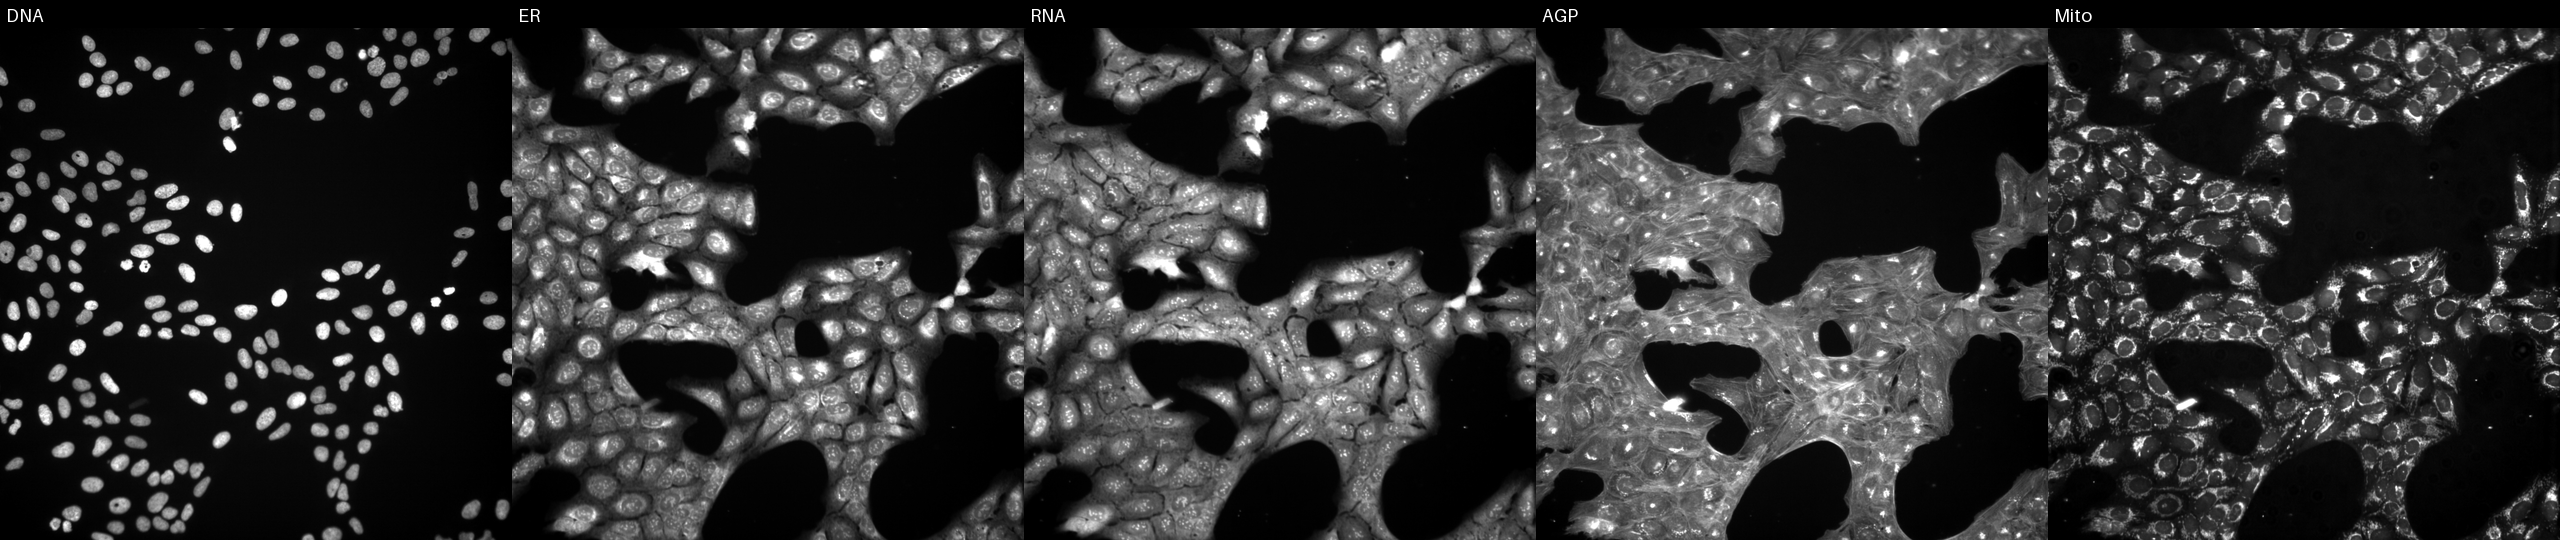
Five-channel Cell Painting image of U2OS cells exposed to a small-molecule compound (InChIKey KICXEOQUSIVBOE-UHFFFAOYSA-N) (JUMP id JCP2022_044759). Panels show, left to right, Hoechst 33342, concanavalin A, SYTO 14, phalloidin and WGA, MitoTracker.